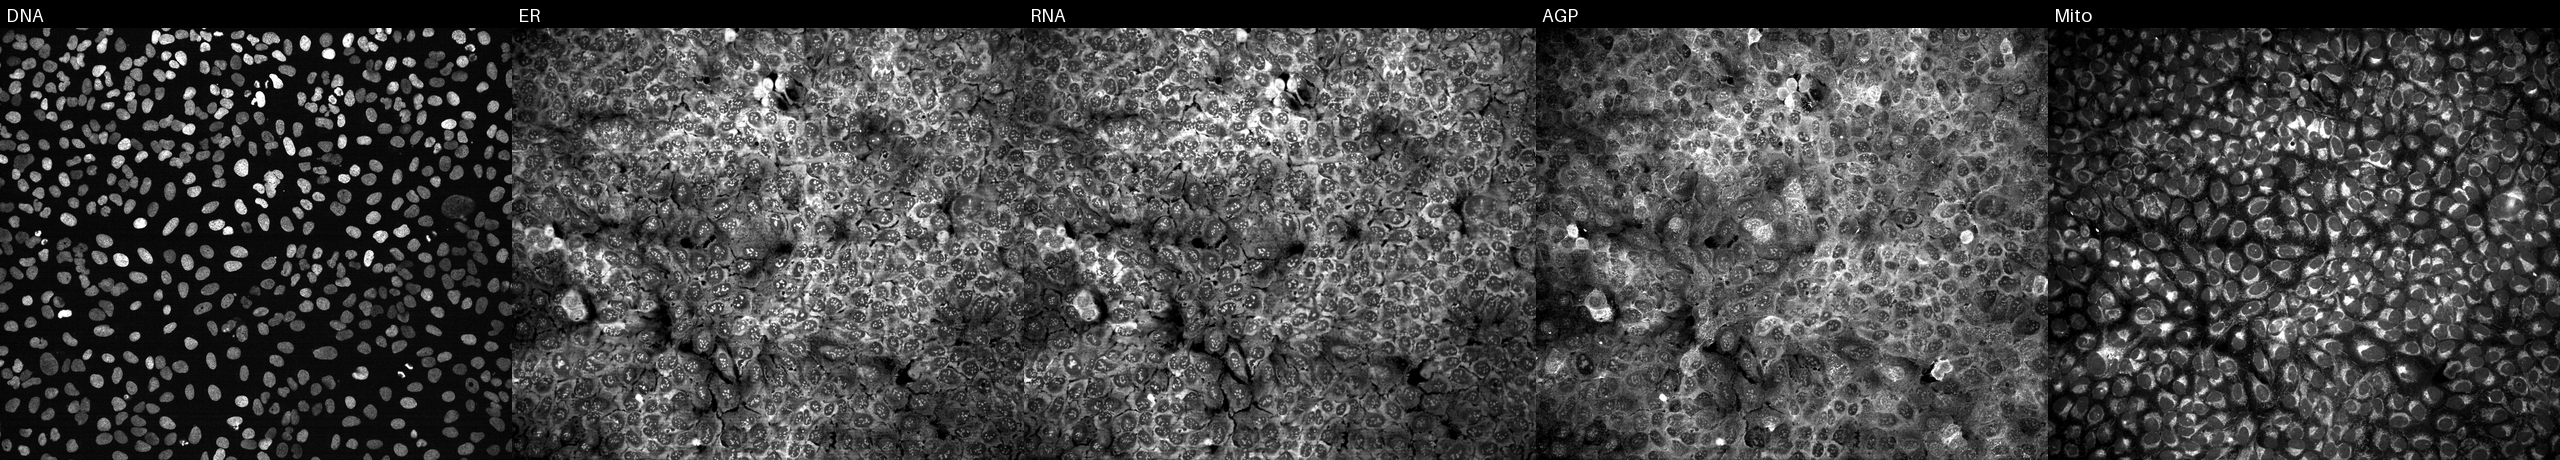
JUMP Cell Painting — CRISPR plate. U2OS cells treated with DMSO vehicle only (negative control). Channels (left→right): DNA (nuclei); ER (endoplasmic reticulum); RNA (nucleoli and cytoplasmic RNA); AGP (actin cytoskeleton, Golgi, and plasma membrane); Mito (mitochondria).